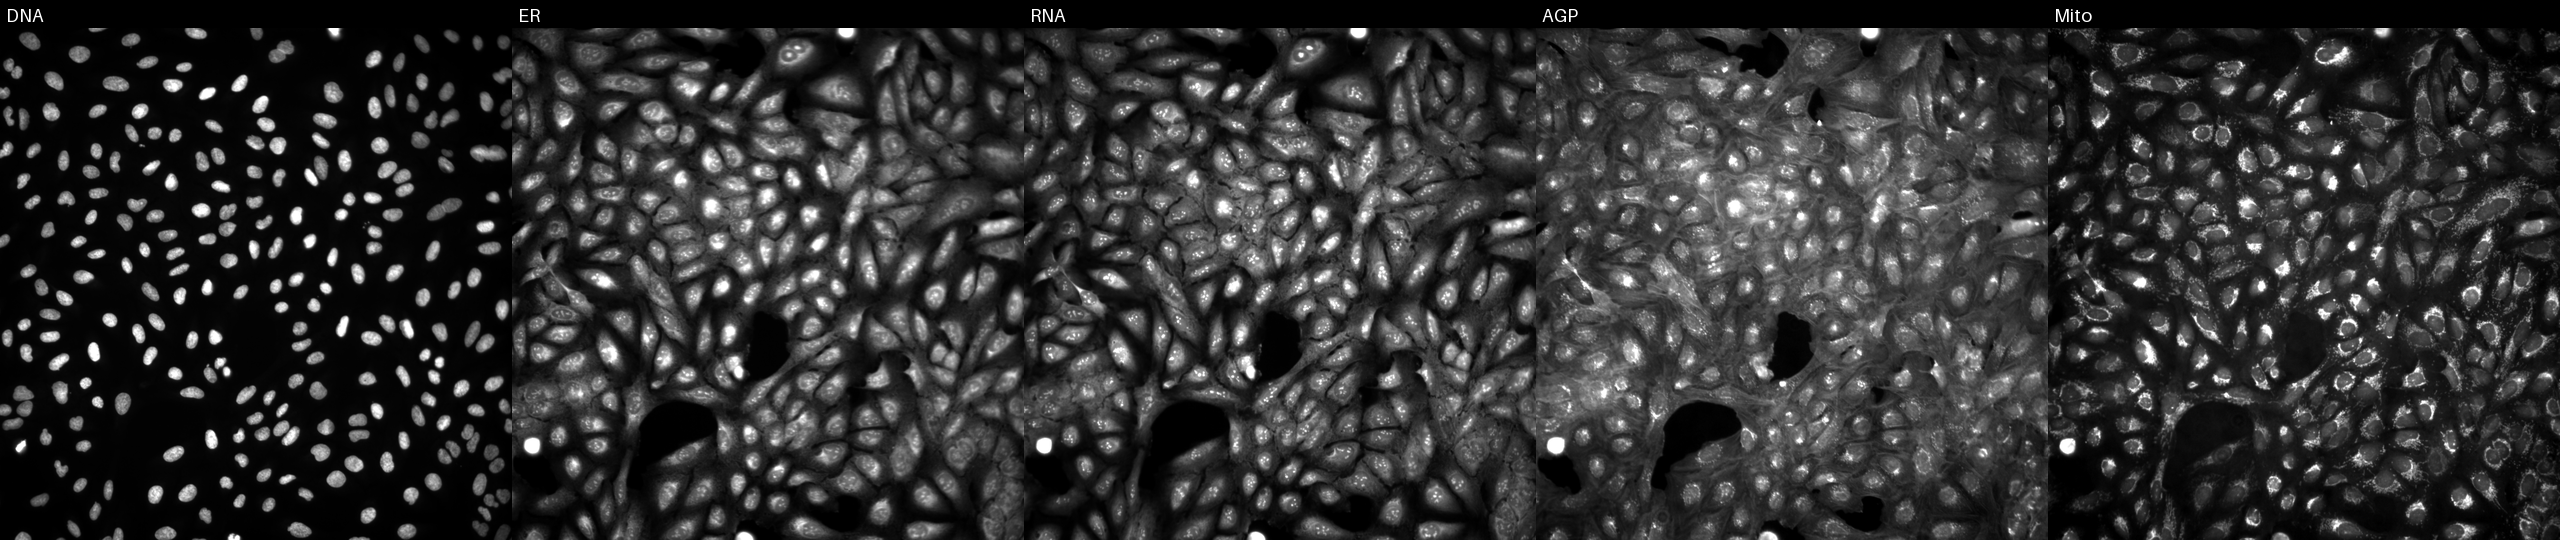
High-content fluorescence microscopy (Cell Painting). Cell line: U2OS. Perturbation: in an empty control well (no perturbation) (JUMP id JCP2022_999999). Channels (left→right): DNA, ER, RNA, AGP, and Mito.